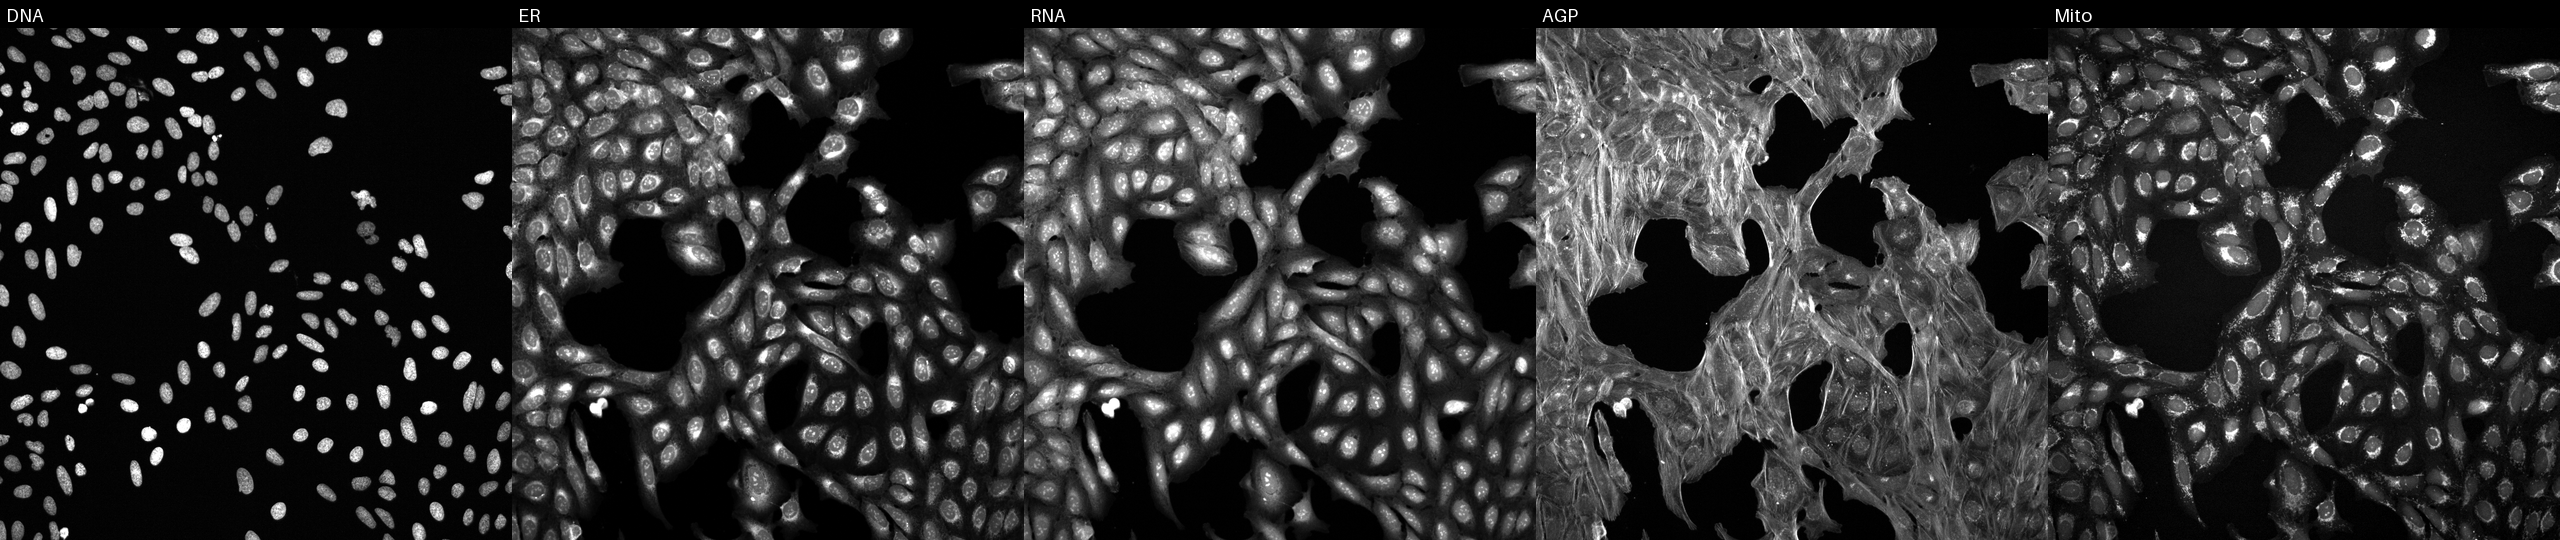
High-content fluorescence microscopy (Cell Painting). Cell line: U2OS. Perturbation: exposed to a small-molecule compound (InChIKey OTGCMZPXFGWYIF-UHFFFAOYSA-N). Channels (left→right): Hoechst 33342, concanavalin A, SYTO 14, phalloidin and WGA, MitoTracker.